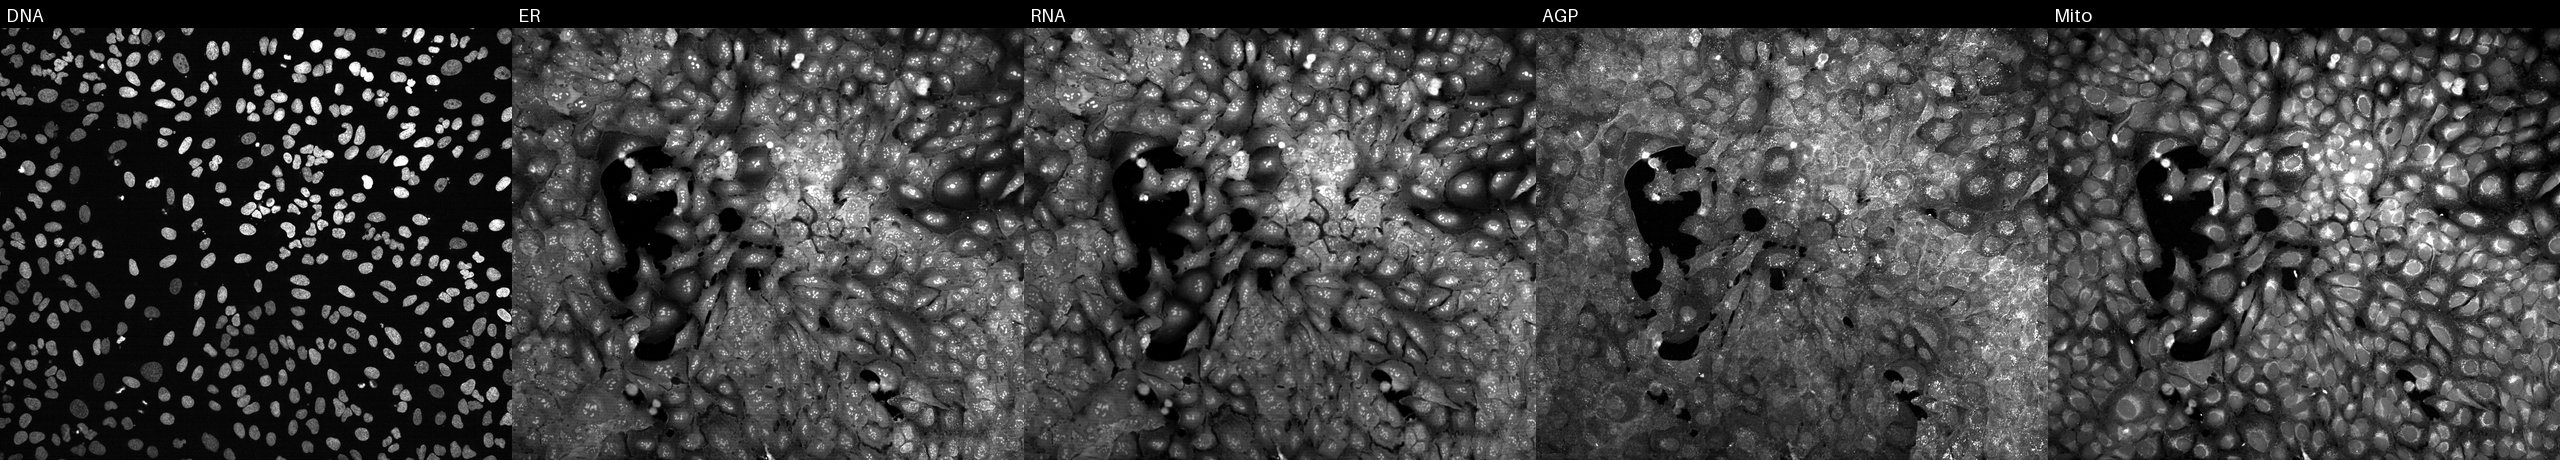
U2OS cells, Cell Painting assay, CRISPR-edited to disrupt GSPT2 (JUMP id JCP2022_802932). Panels show, left to right, Hoechst 33342, concanavalin A, SYTO 14, phalloidin and WGA, MitoTracker. Each panel is percentile-stretched 16-bit fluorescence. Source 13, plate CP-CC9-R1-02, well L03.